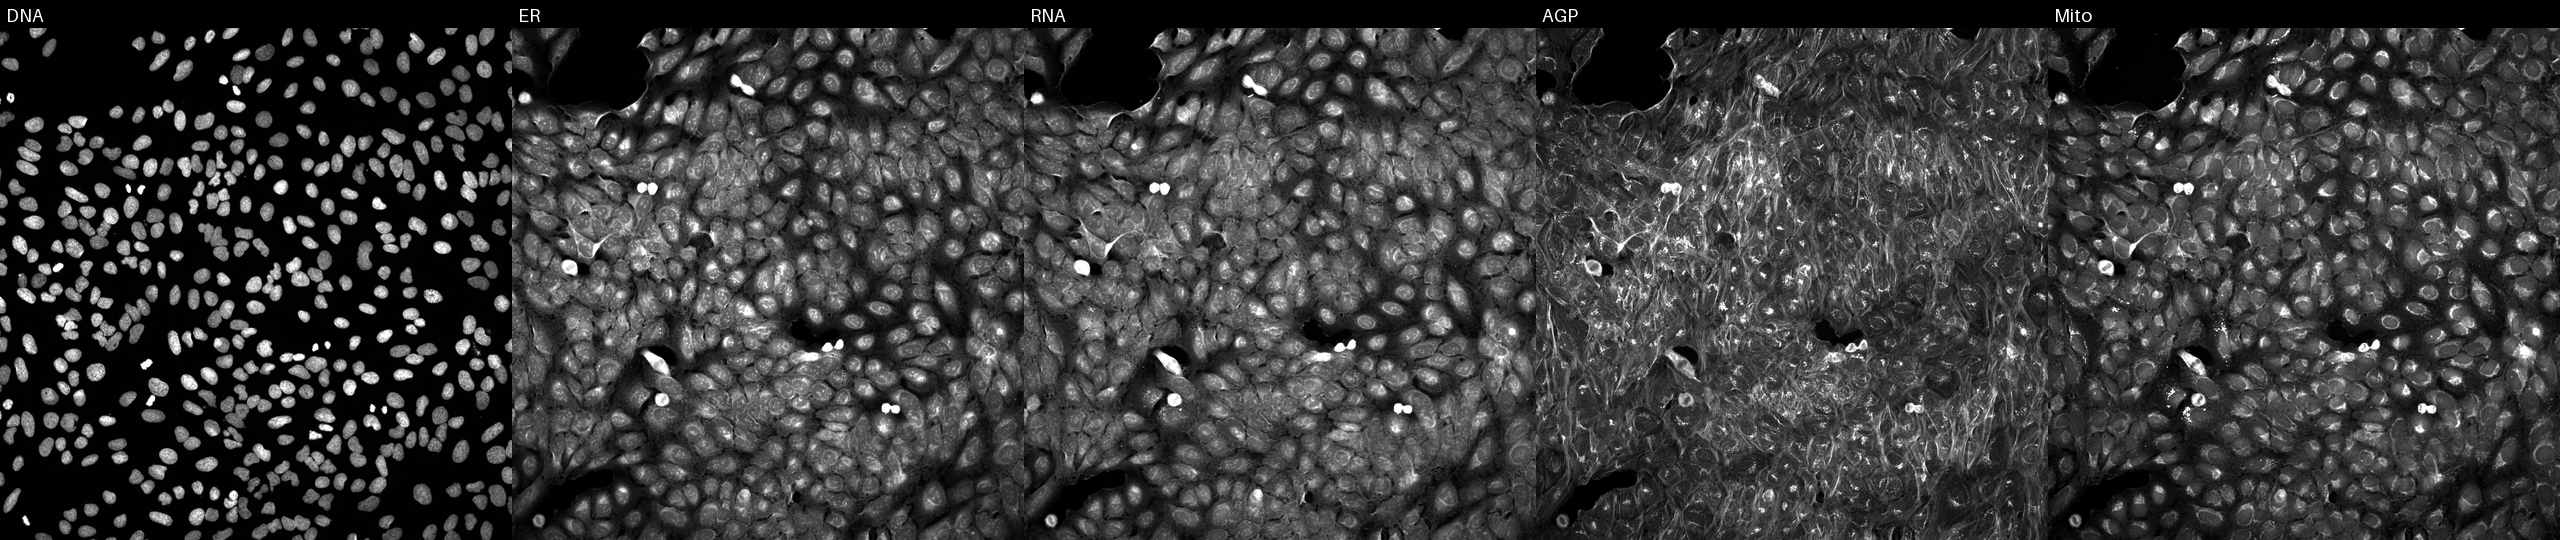
High-content fluorescence microscopy (Cell Painting). Cell line: U2OS. Perturbation: perturbed with a small-molecule compound (JUMP id JCP2022_007641). Panels show, left to right, Hoechst 33342, concanavalin A, SYTO 14, phalloidin and WGA, MitoTracker. Source 5, plate APTJUM105, well P06.